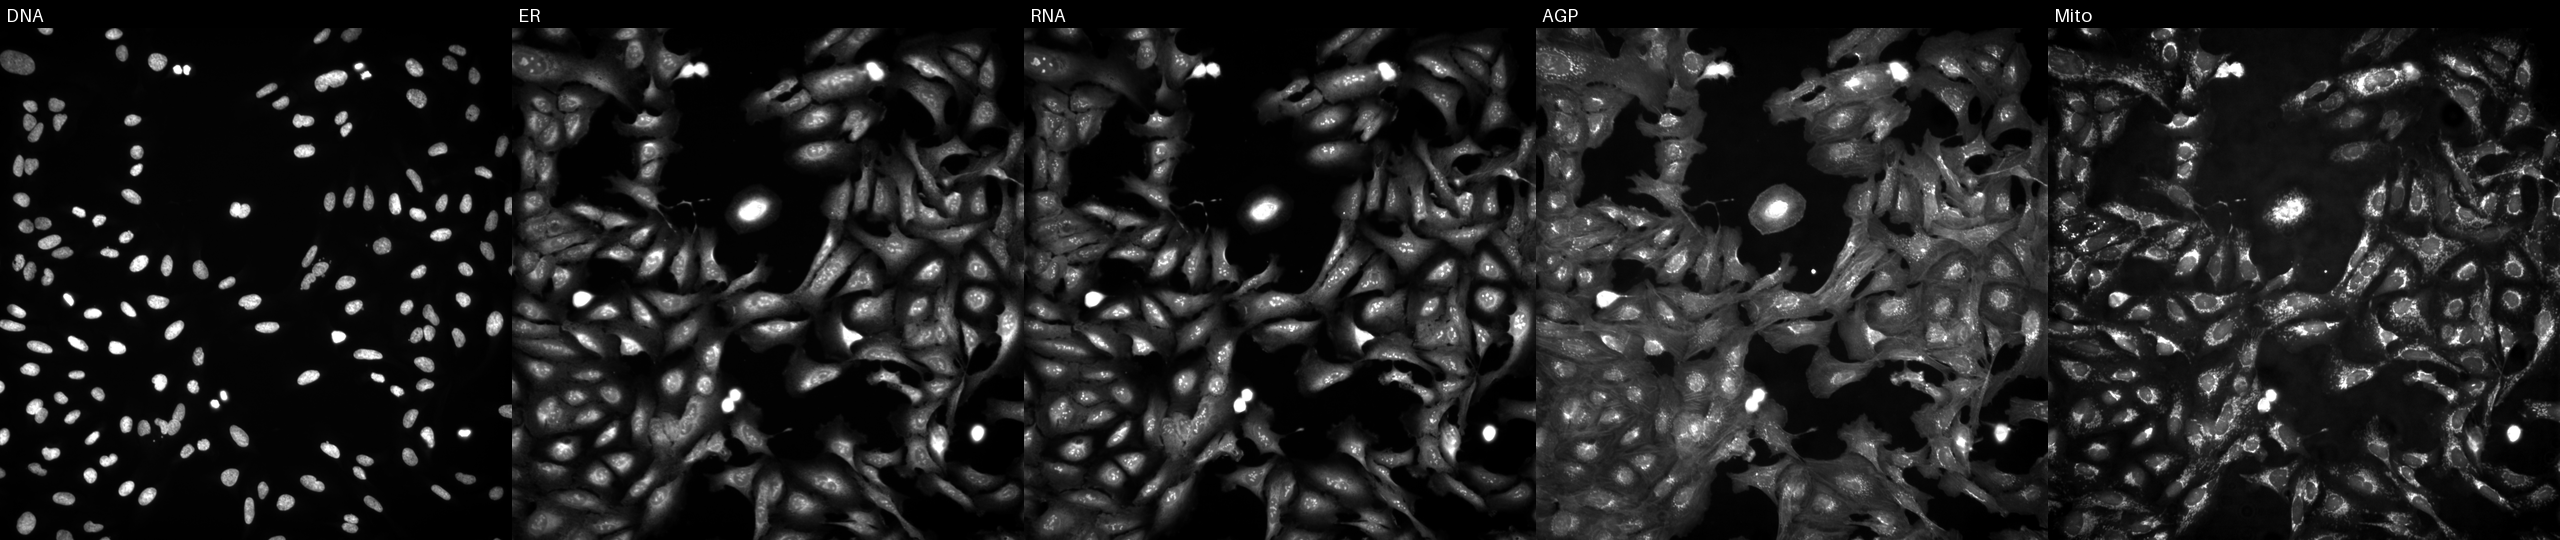
JUMP Cell Painting — ORF plate. U2OS cells untreated (empty-well control). From left to right: Hoechst 33342, concanavalin A, SYTO 14, phalloidin and WGA, MitoTracker. Source 4, plate BR00124793, well N07.